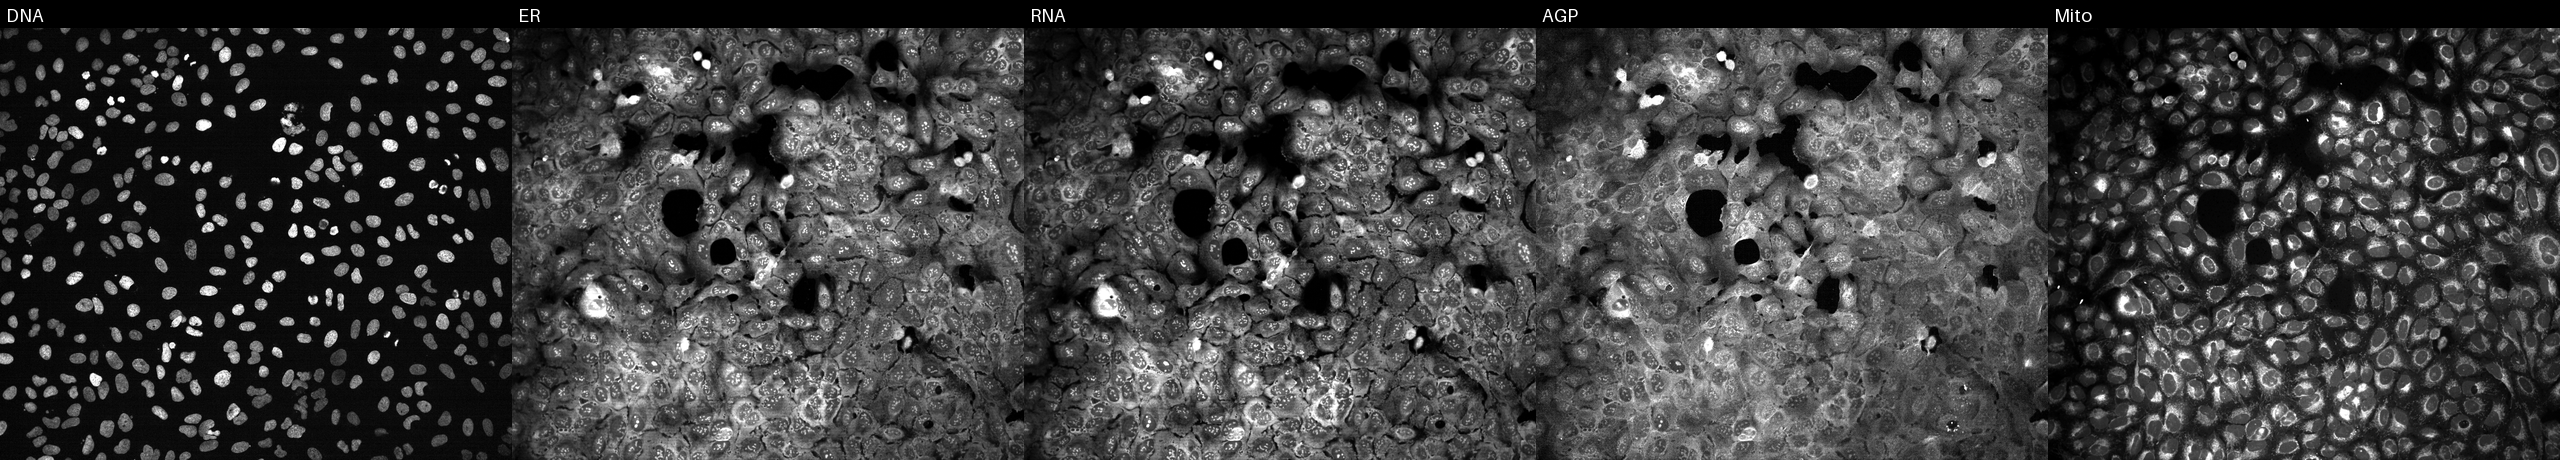
JUMP Cell Painting — CRISPR plate. U2OS cells with RGS9 knocked out by CRISPR (JUMP id JCP2022_805938). Panels show, left to right, DNA, ER, RNA, AGP, and Mito. Source 13, plate CP-CC9-R3-02, well N19.